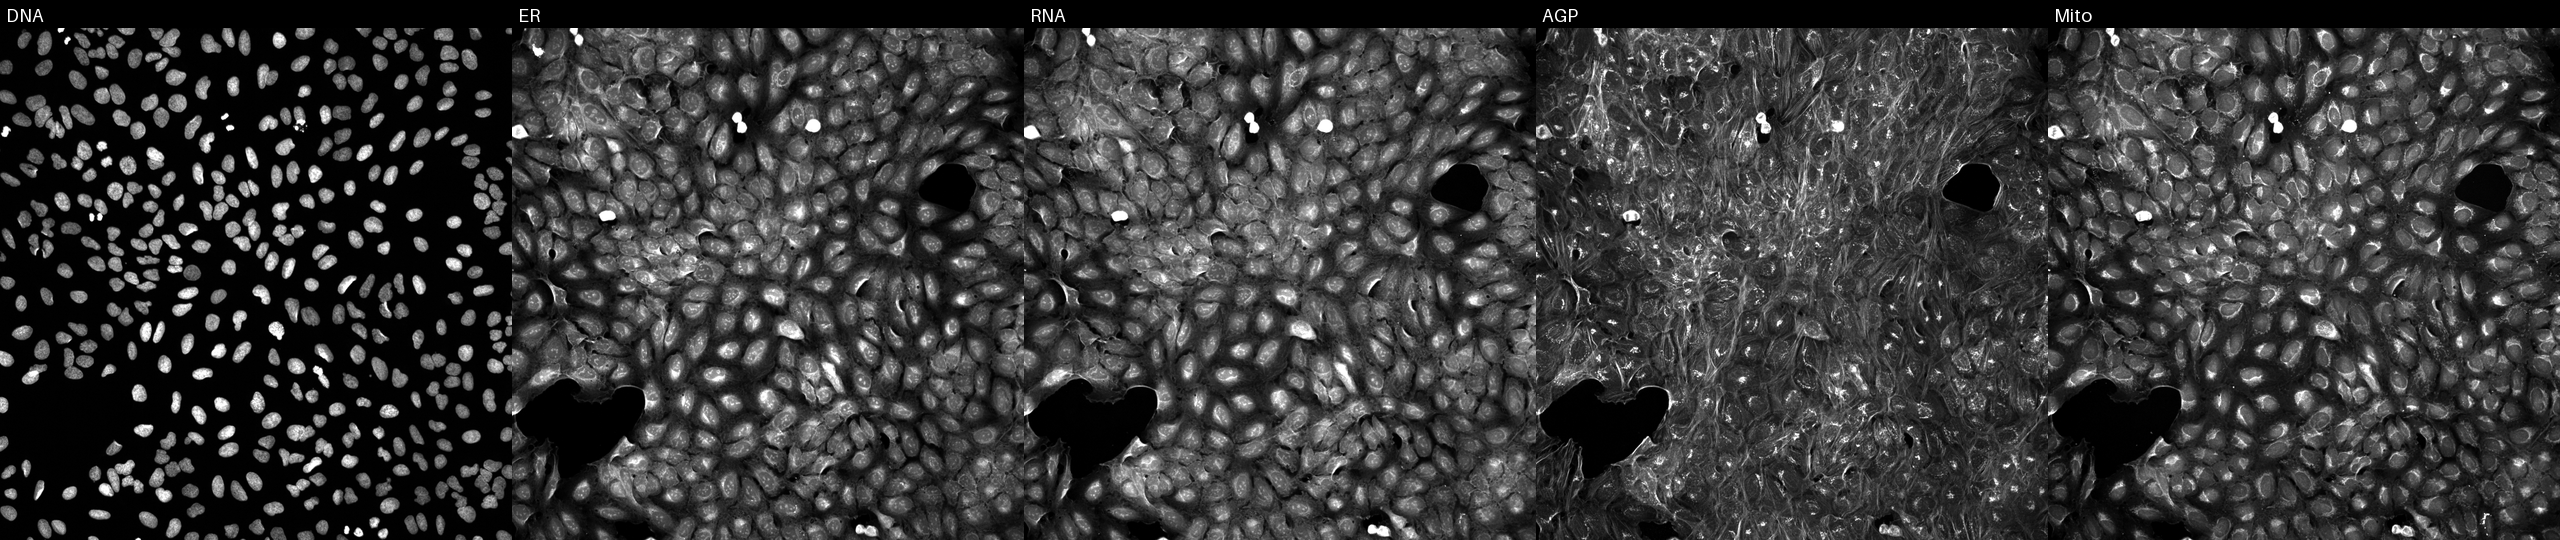
Five-channel Cell Painting image of U2OS cells perturbed with a small-molecule compound (InChIKey RHFZVGTYIIYQLC-UHFFFAOYSA-N) (JUMP id JCP2022_078367). From left to right: DNA (nuclei); ER (endoplasmic reticulum); RNA (nucleoli and cytoplasmic RNA); AGP (actin cytoskeleton, Golgi, and plasma membrane); Mito (mitochondria).